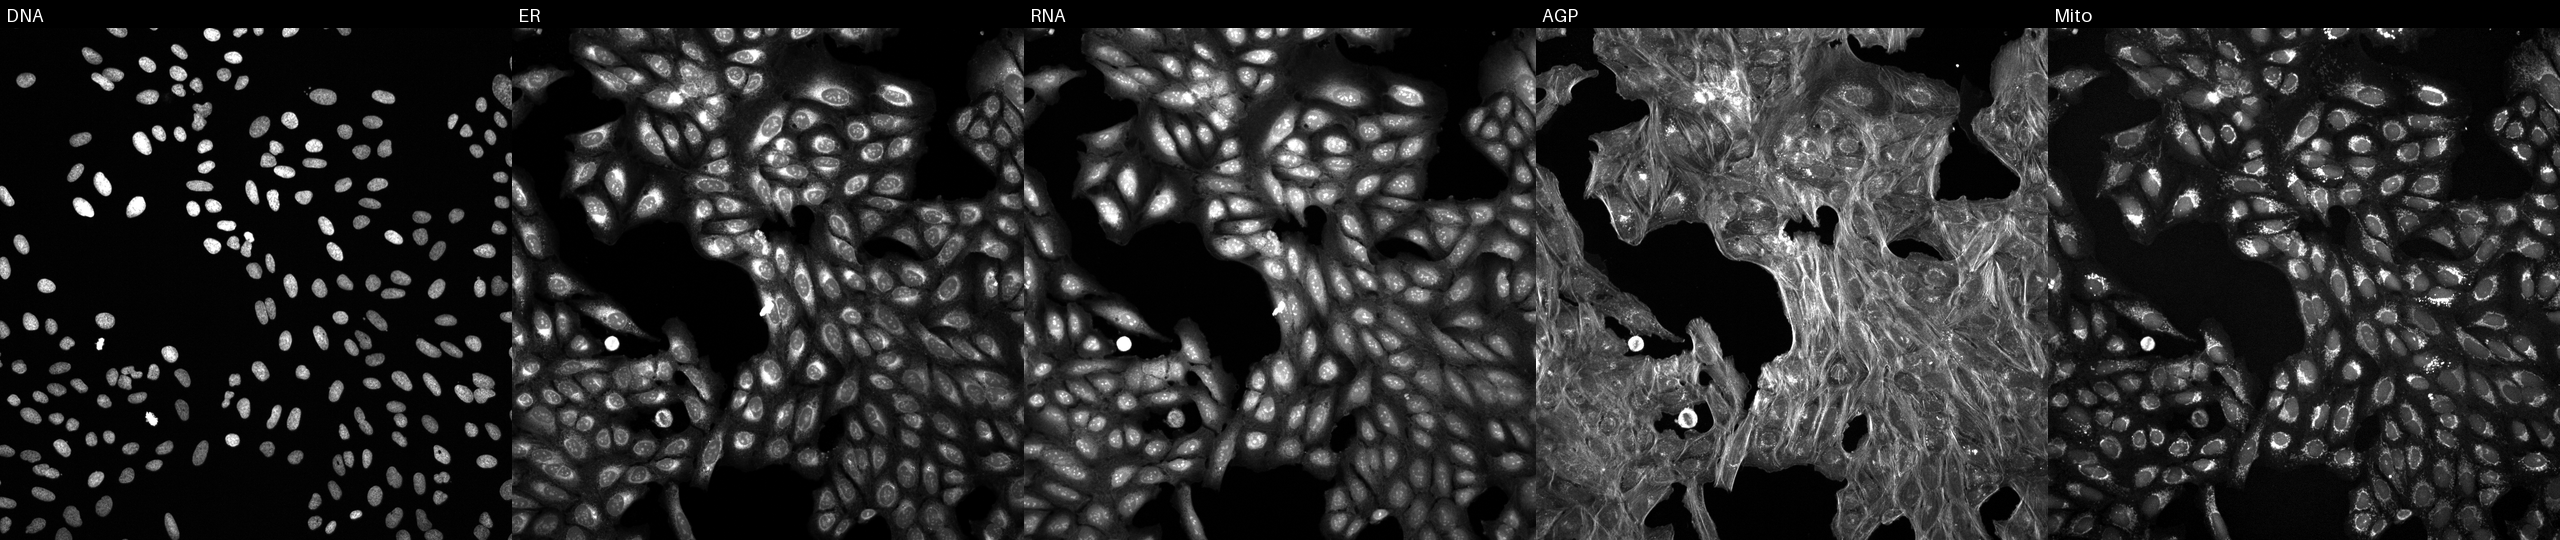
JUMP Cell Painting — COMPOUND plate. U2OS cells treated with a small-molecule compound. Channels (left→right): Hoechst 33342, concanavalin A, SYTO 14, phalloidin and WGA, MitoTracker.